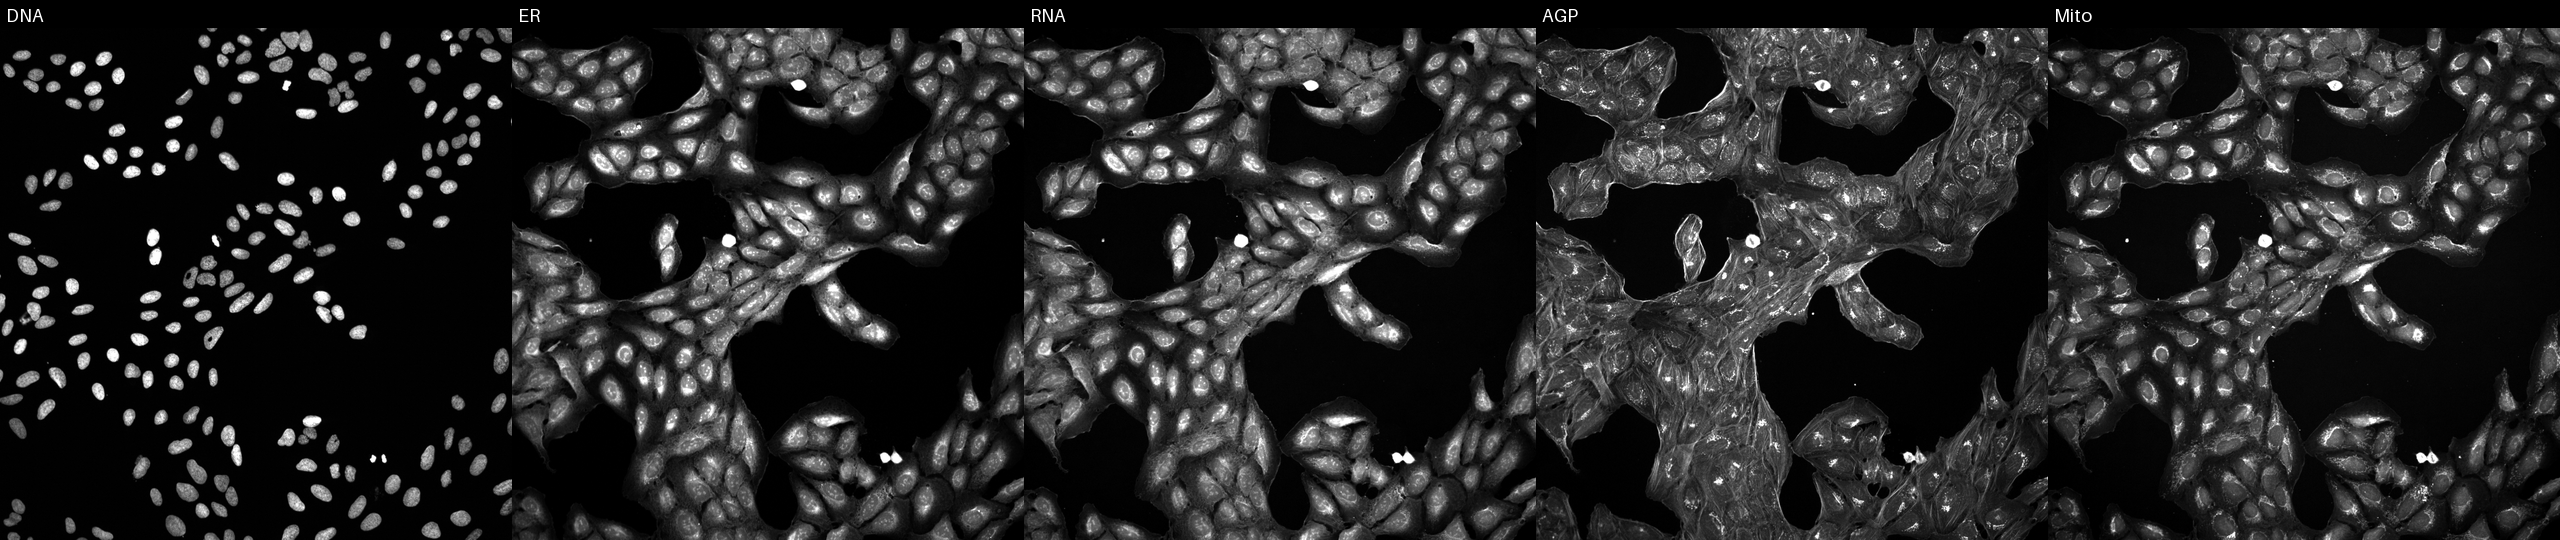
This image strip shows the five Cell Painting channels for a single field of U2OS cells treated with a small-molecule compound (InChIKey UGFUBCNQSOUPJP-UHFFFAOYSA-N) [SMILES: COCCOC1CCOC2(CCN(C(=O)Cn3c(=O)oc4ccccc43)CC2)C1] (JUMP id JCP2022_089015). From left to right: DNA (nuclei); ER (endoplasmic reticulum); RNA (nucleoli and cytoplasmic RNA); AGP (actin cytoskeleton, Golgi, and plasma membrane); Mito (mitochondria). Source 5, plate APTJUM106, well A07.